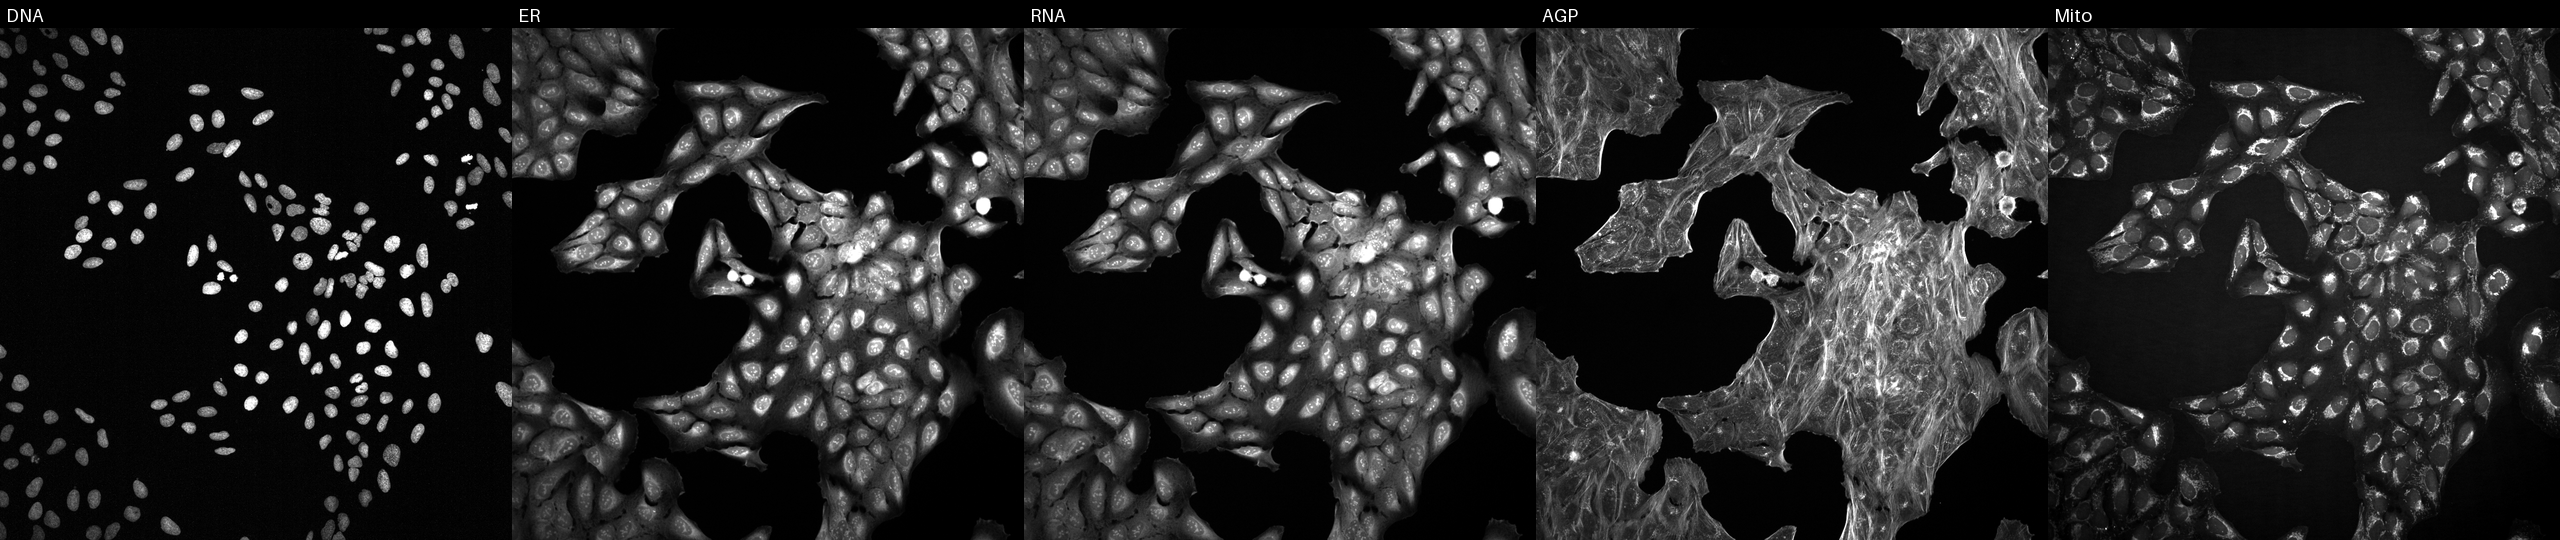
Five-channel Cell Painting image of U2OS cells exposed to a small-molecule compound. Channels (left→right): Hoechst 33342, concanavalin A, SYTO 14, phalloidin and WGA, MitoTracker.